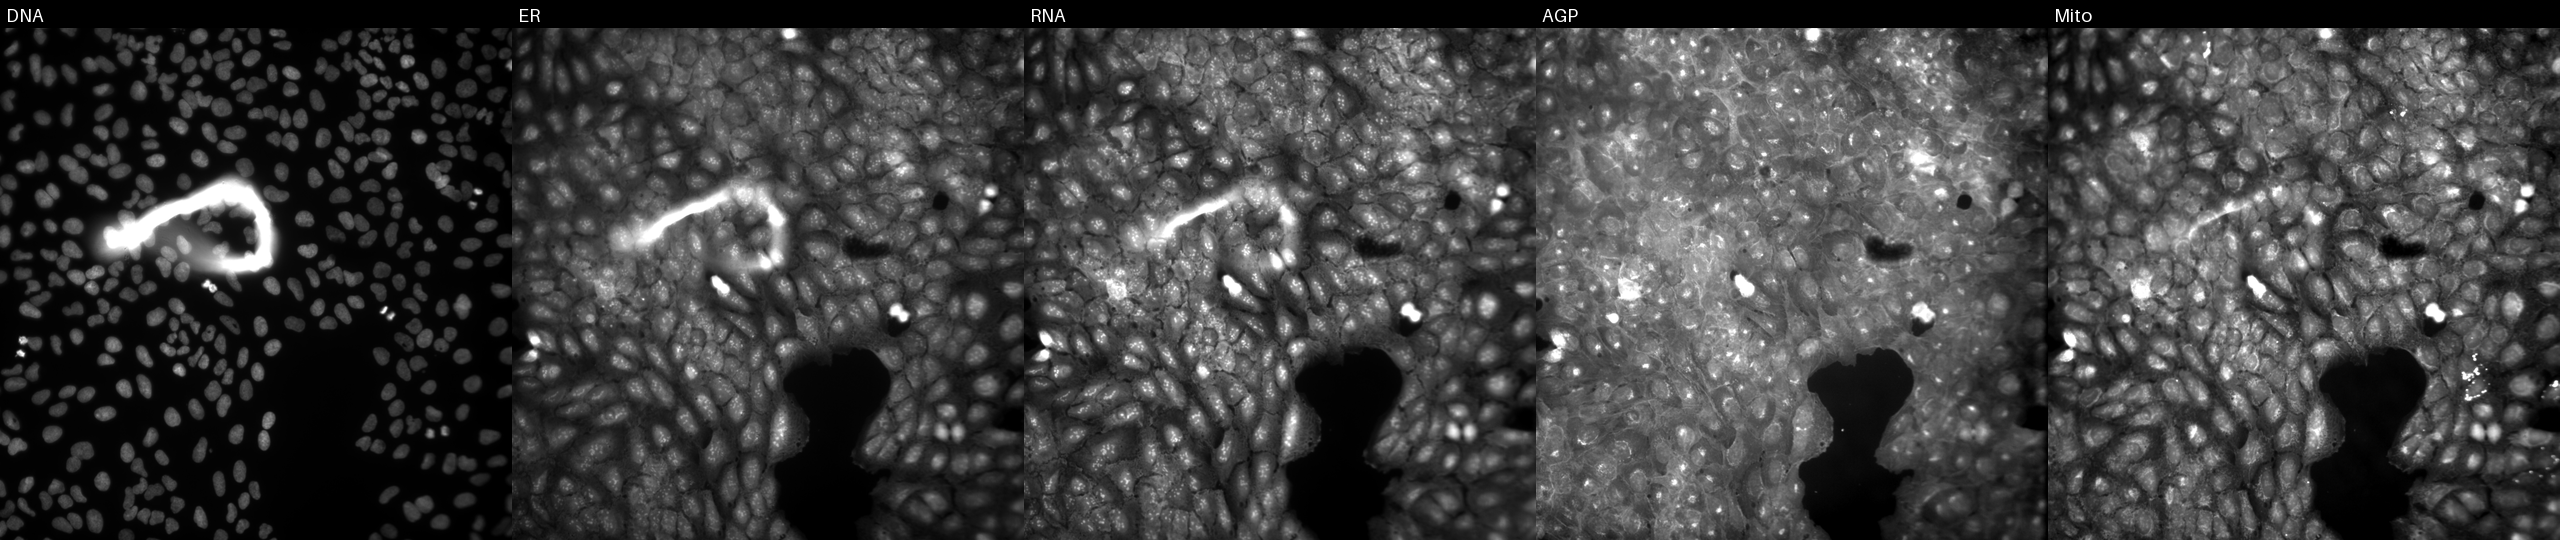
The five panels, left to right, show Hoechst 33342, concanavalin A, SYTO 14, phalloidin and WGA, MitoTracker. U2OS osteosarcoma cells treated with a small-molecule compound (InChIKey PYRYPXPKEDHMLI-UHFFFAOYSA-N) [SMILES: COc1ccc(N2C(=O)c3ccc(C(=O)Nc4ccc(NC(C)=O)cc4)cc3C2=O)cc1] (JUMP id JCP2022_071834). Cell Painting assay, JUMP-CP dataset. Source 9, plate GR00003382, well S45.